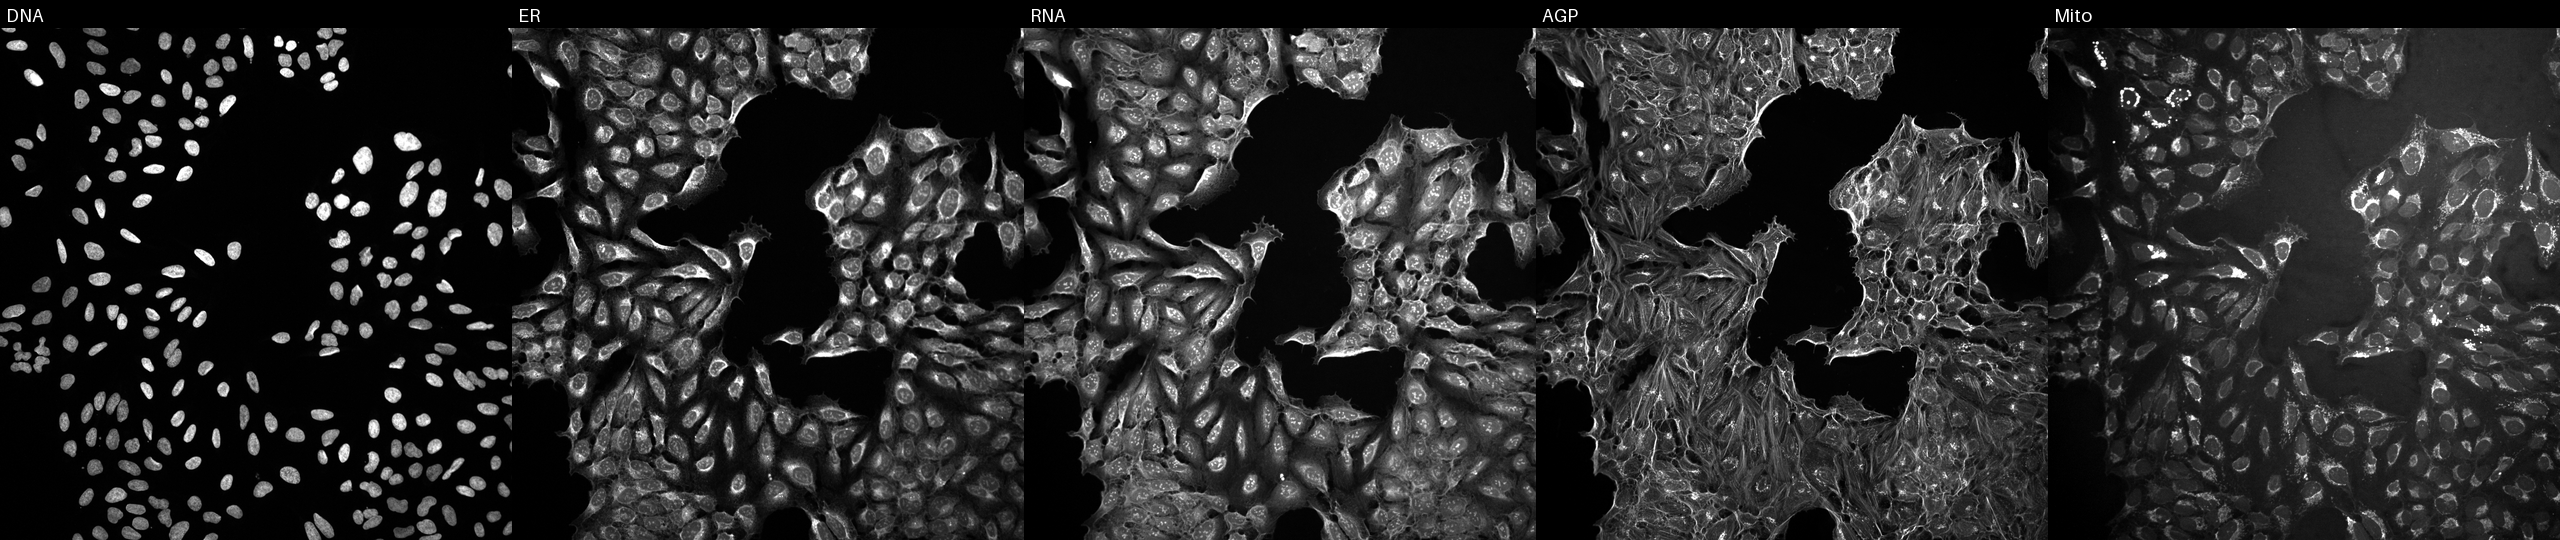
Channels (left→right): DNA (nuclei); ER (endoplasmic reticulum); RNA (nucleoli and cytoplasmic RNA); AGP (actin cytoskeleton, Golgi, and plasma membrane); Mito (mitochondria). U2OS osteosarcoma cells perturbed with a small-molecule compound (InChIKey RNGJZUBJKZZJOI-UHFFFAOYSA-N). Cell Painting assay, JUMP-CP dataset. Source 10, plate Dest210531-152324, well N11.